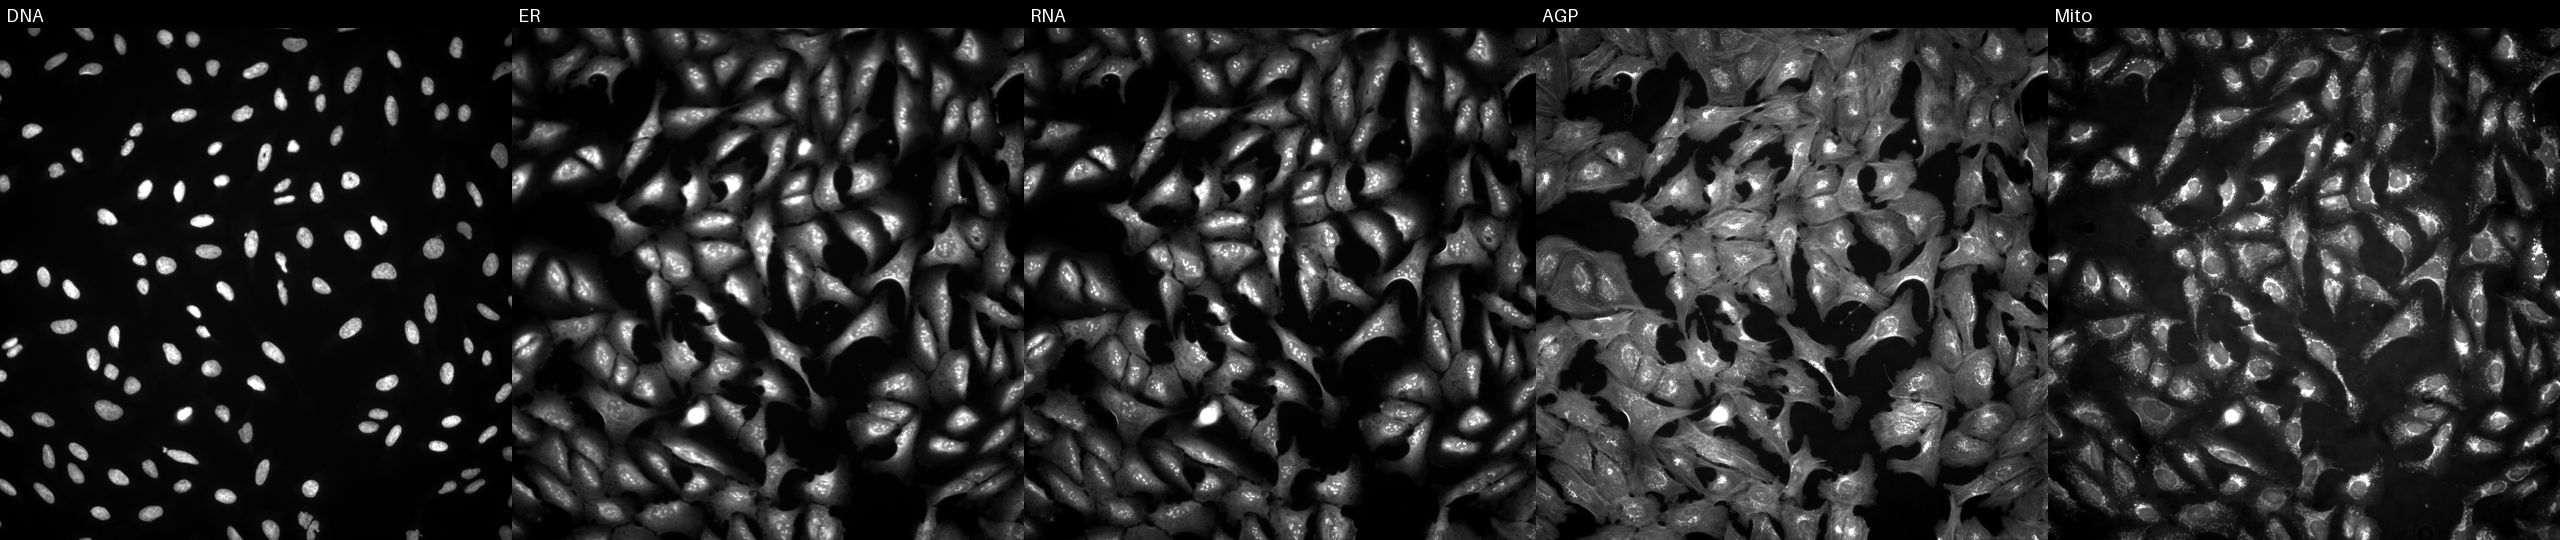
JUMP Cell Painting — ORF plate. U2OS cells transduced with an ORF construct for BAGE2 (JUMP id JCP2022_908645). From left to right: DNA (nuclei); ER (endoplasmic reticulum); RNA (nucleoli and cytoplasmic RNA); AGP (actin cytoskeleton, Golgi, and plasma membrane); Mito (mitochondria). Source 4, plate BR00124784, well D05.